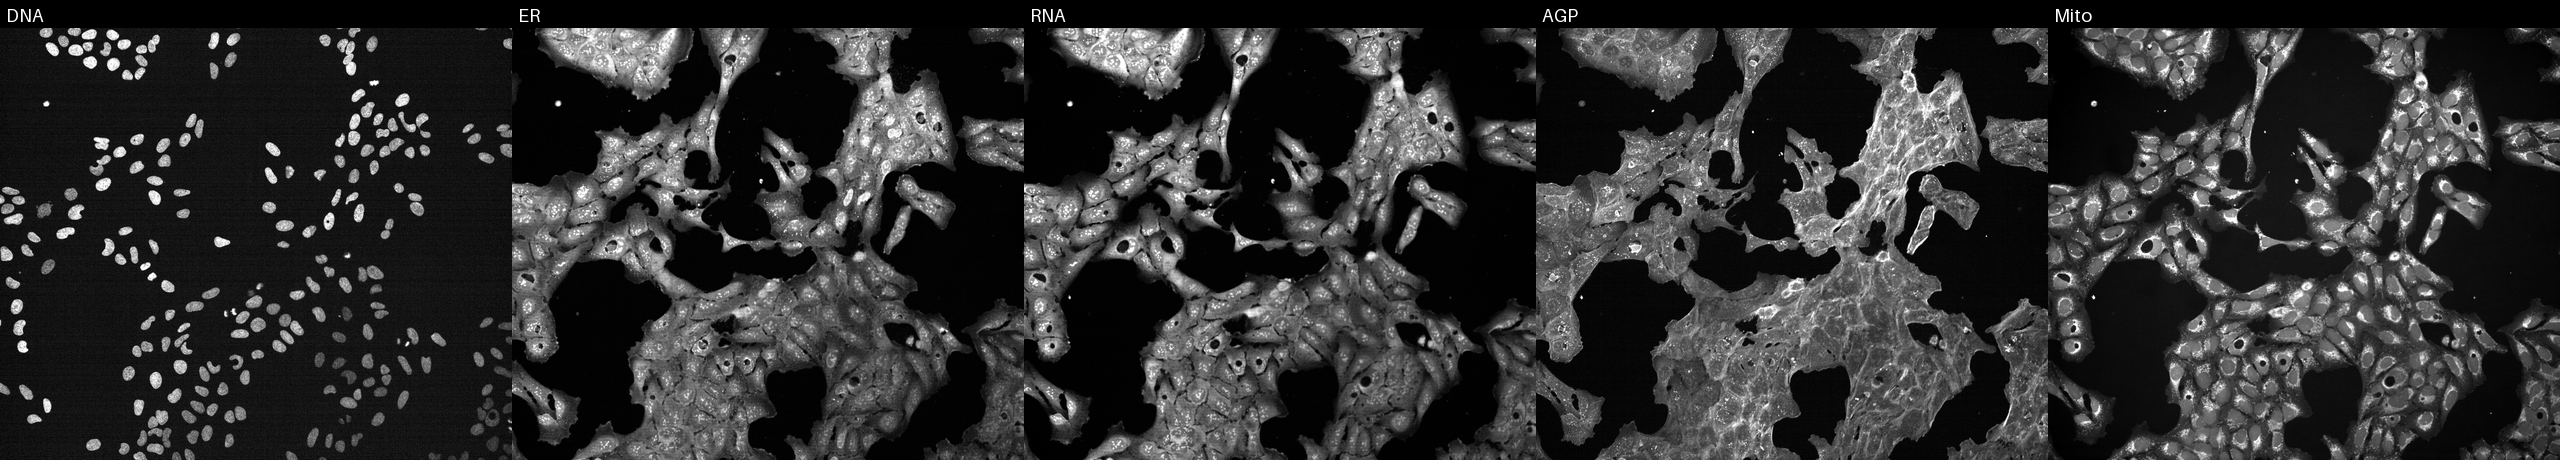
This image strip shows the five Cell Painting channels for a single field of U2OS cells exposed to a small-molecule compound (InChIKey XRKYMMUGXMWDAO-UHFFFAOYSA-N) [SMILES: O=c1cc(-c2cccc3c2Sc2ccccc2S3)oc(N2CCOCC2)c1]. Channels (left→right): DNA, ER, RNA, AGP, and Mito.